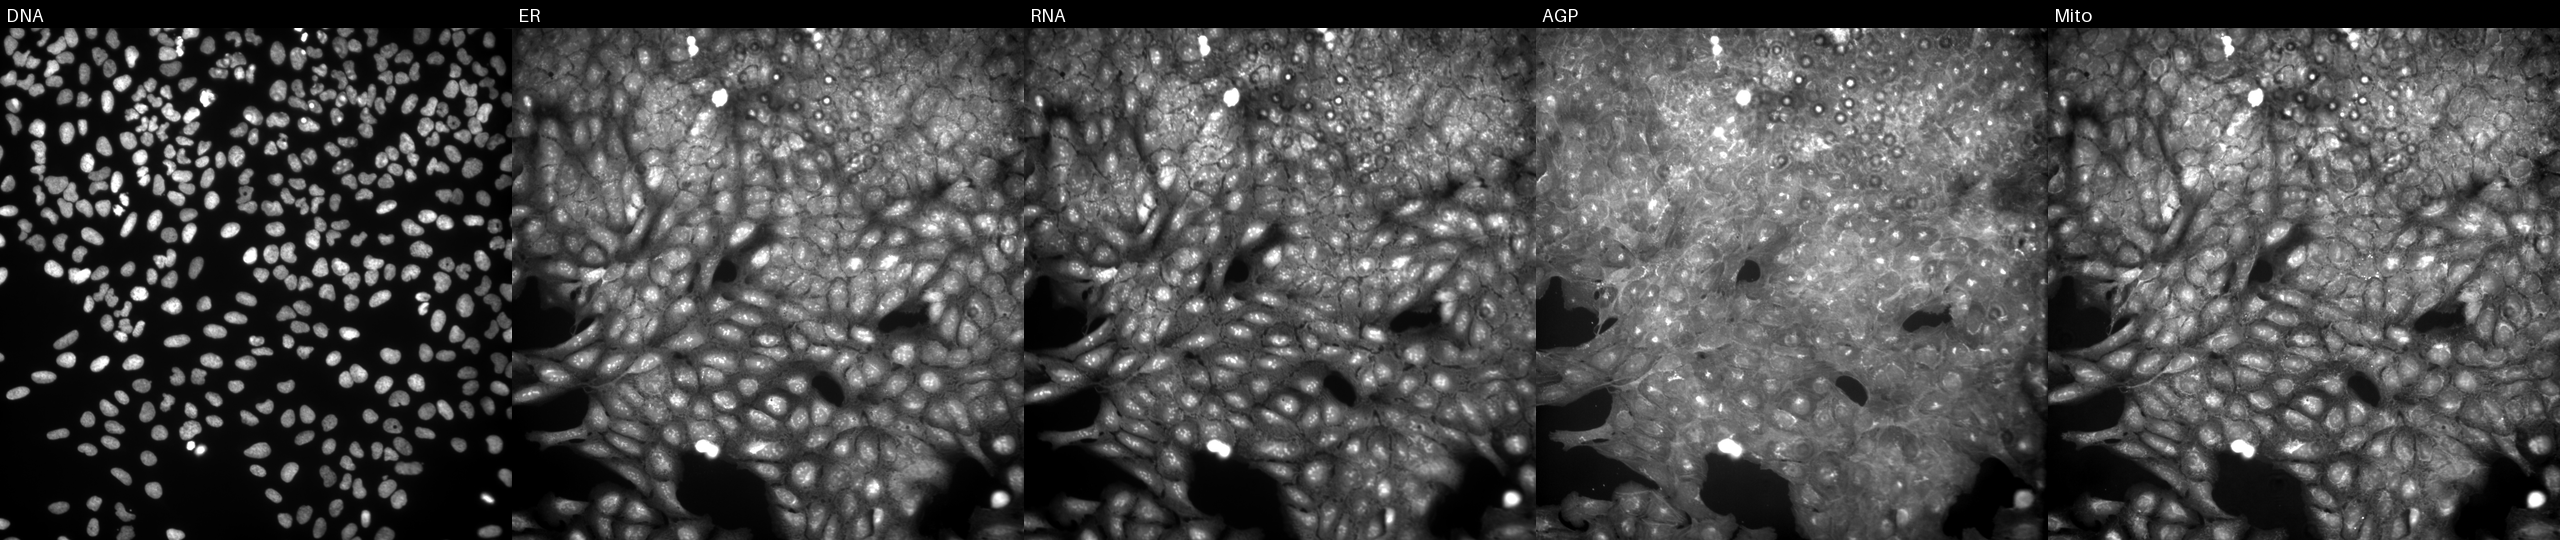
High-content fluorescence microscopy (Cell Painting). Cell line: U2OS. Perturbation: exposed to a small-molecule compound (InChIKey KJANIKKAWFJQQA-UHFFFAOYSA-N). Panels show, left to right, Hoechst 33342, concanavalin A, SYTO 14, phalloidin and WGA, MitoTracker.